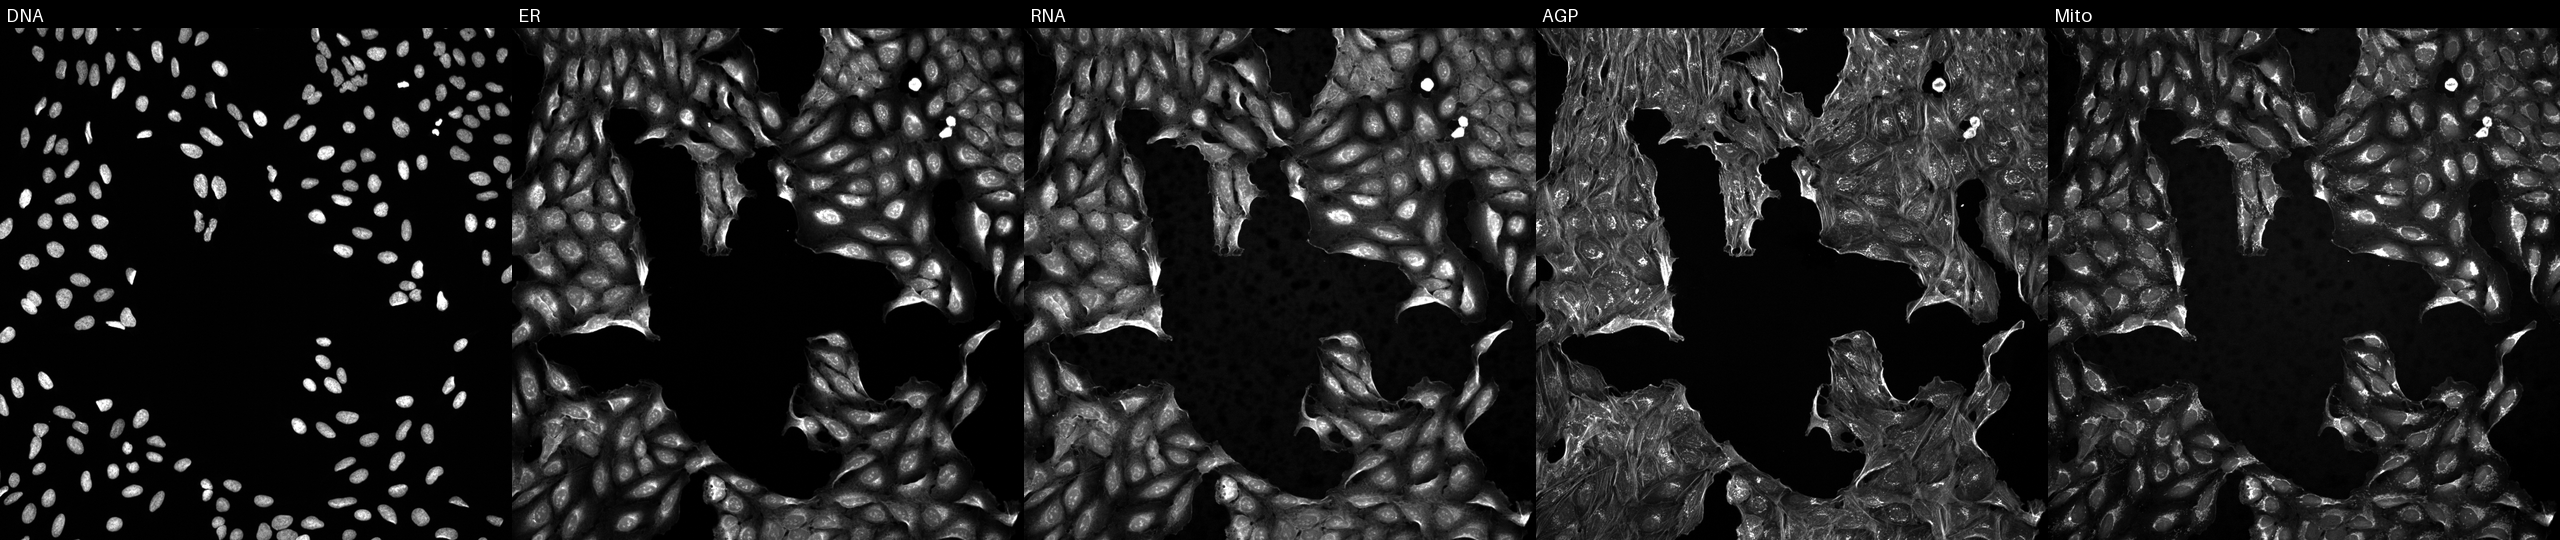
This image strip shows the five Cell Painting channels for a single field of U2OS cells treated with DMSO vehicle only (negative control) (JUMP id JCP2022_033924). The five panels, left to right, show Hoechst 33342, concanavalin A, SYTO 14, phalloidin and WGA, MitoTracker. Source 5, plate ACPJUM012, well B13.